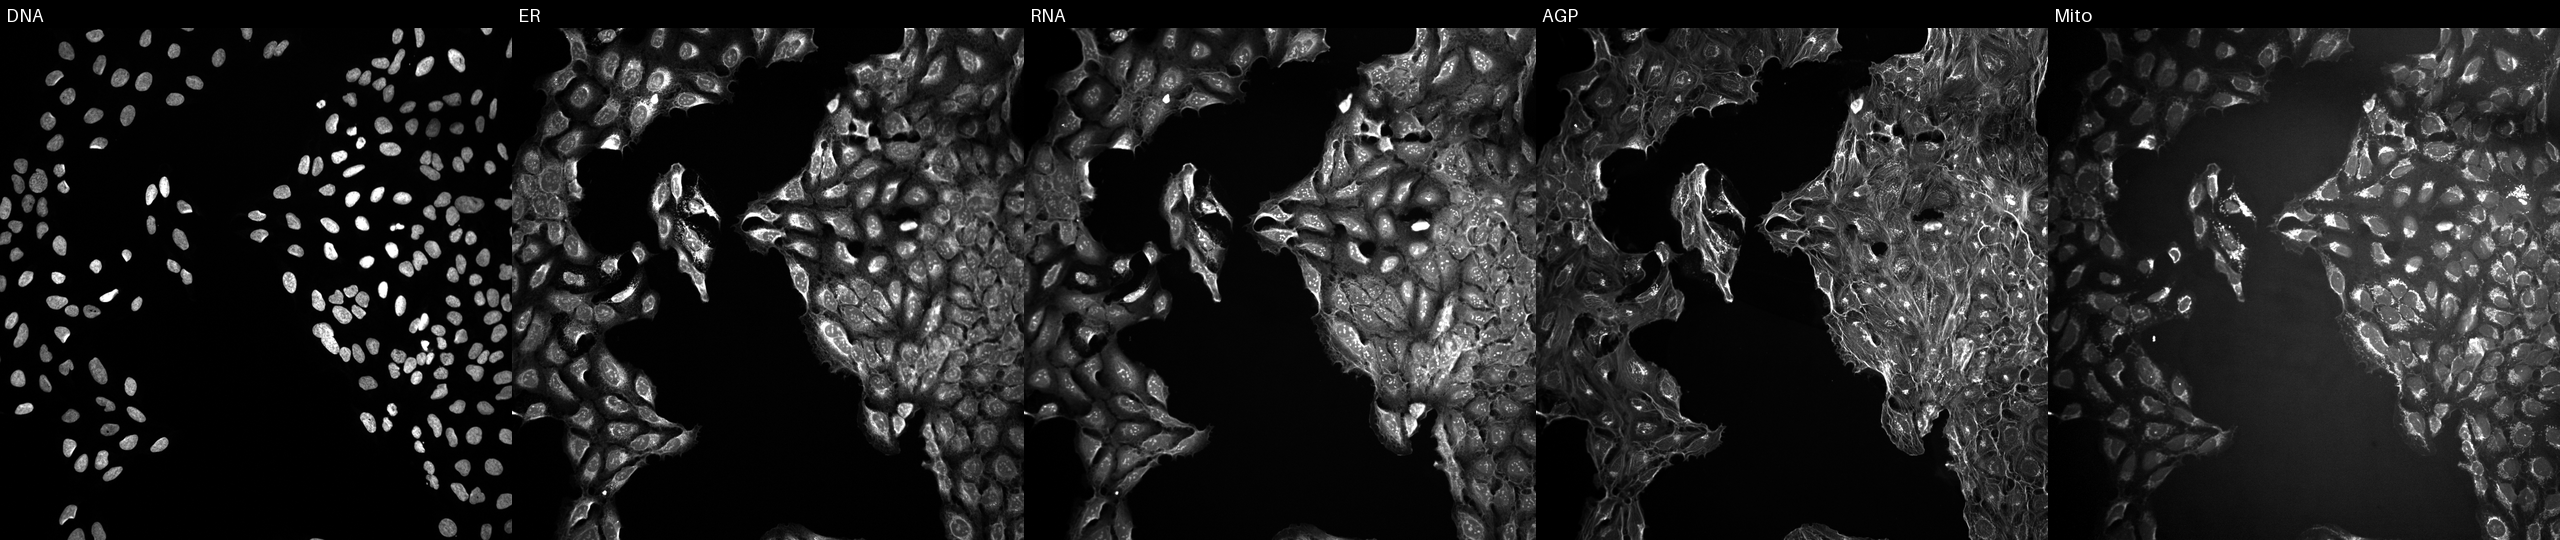
U2OS cells, Cell Painting assay, exposed to DMSO alone as a negative control. Channels (left→right): Hoechst 33342, concanavalin A, SYTO 14, phalloidin and WGA, MitoTracker. Each panel is percentile-stretched 16-bit fluorescence. Source 10, plate Dest210531-152324, well O23.